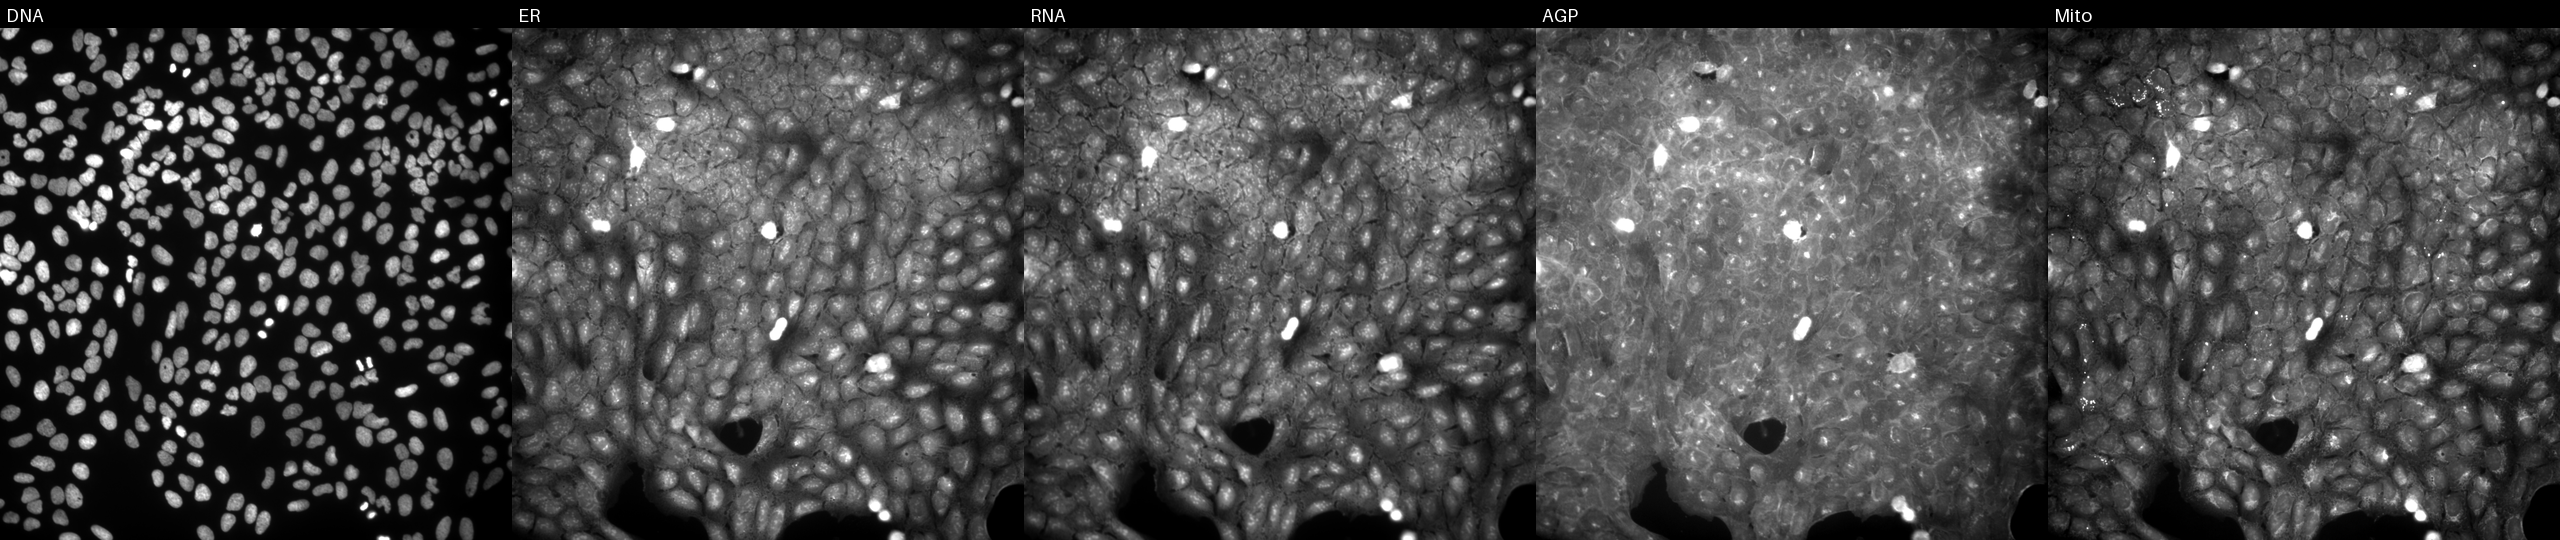
U2OS cells, Cell Painting assay, treated with a small-molecule compound (InChIKey CPHZXQGBGZAIHU-UHFFFAOYSA-N) [SMILES: CC(=O)N1N=C(c2ccc(Br)cc2)CC1c1ccc(Br)cc1] (JUMP id JCP2022_012622). From left to right: Hoechst 33342, concanavalin A, SYTO 14, phalloidin and WGA, MitoTracker. Each panel is percentile-stretched 16-bit fluorescence. Source 9, plate GR00003382, well O28.